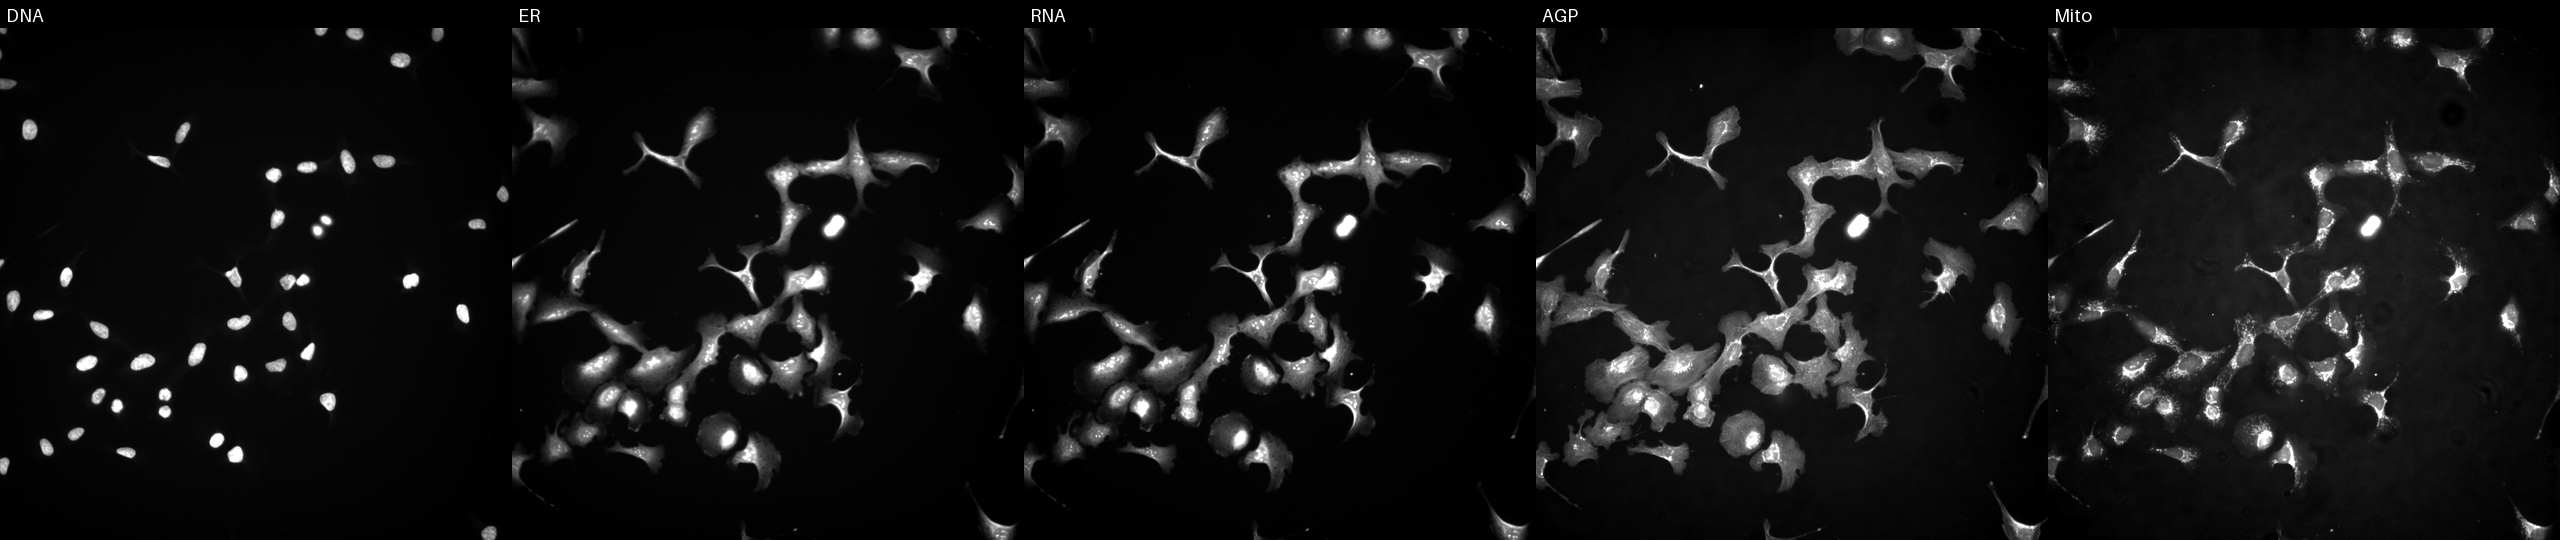
U2OS cells, Cell Painting assay, overexpressing ZNF488 via ORF transduction (JUMP id JCP2022_904430). Panels show, left to right, DNA (nuclei); ER (endoplasmic reticulum); RNA (nucleoli and cytoplasmic RNA); AGP (actin cytoskeleton, Golgi, and plasma membrane); Mito (mitochondria). Each panel is percentile-stretched 16-bit fluorescence. Source 4, plate BR00117035, well E04.